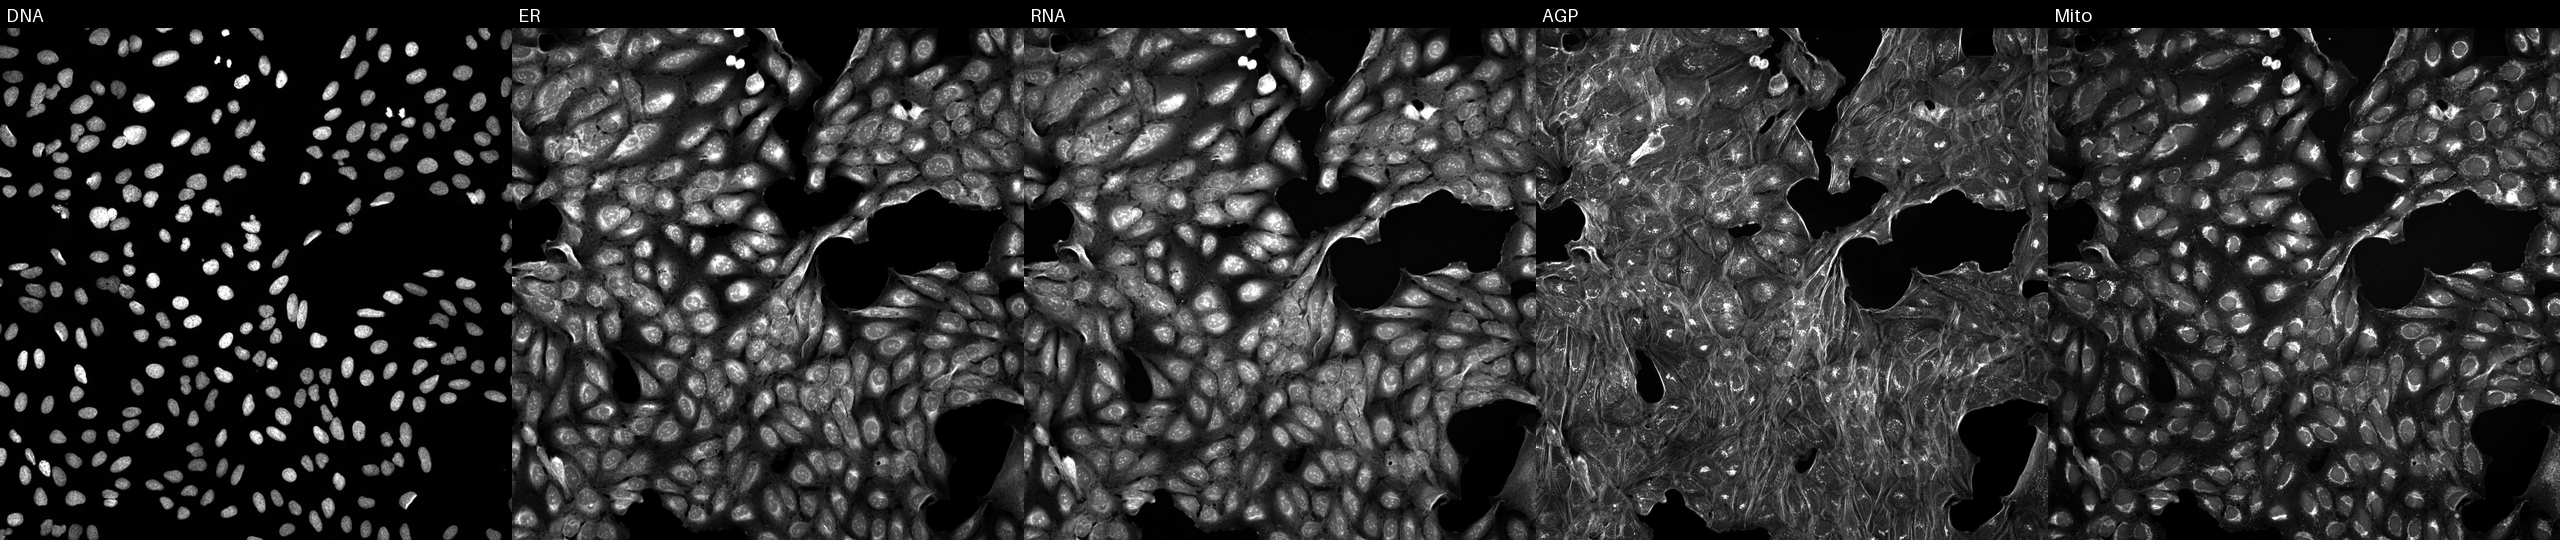
Panels show, left to right, DNA, ER, RNA, AGP, and Mito. U2OS osteosarcoma cells perturbed with a small-molecule compound (InChIKey WXXSNCNJFUAIDG-UHFFFAOYSA-N) (JUMP id JCP2022_101929). Cell Painting assay, JUMP-CP dataset. Source 5, plate ACPJUM051, well F15.